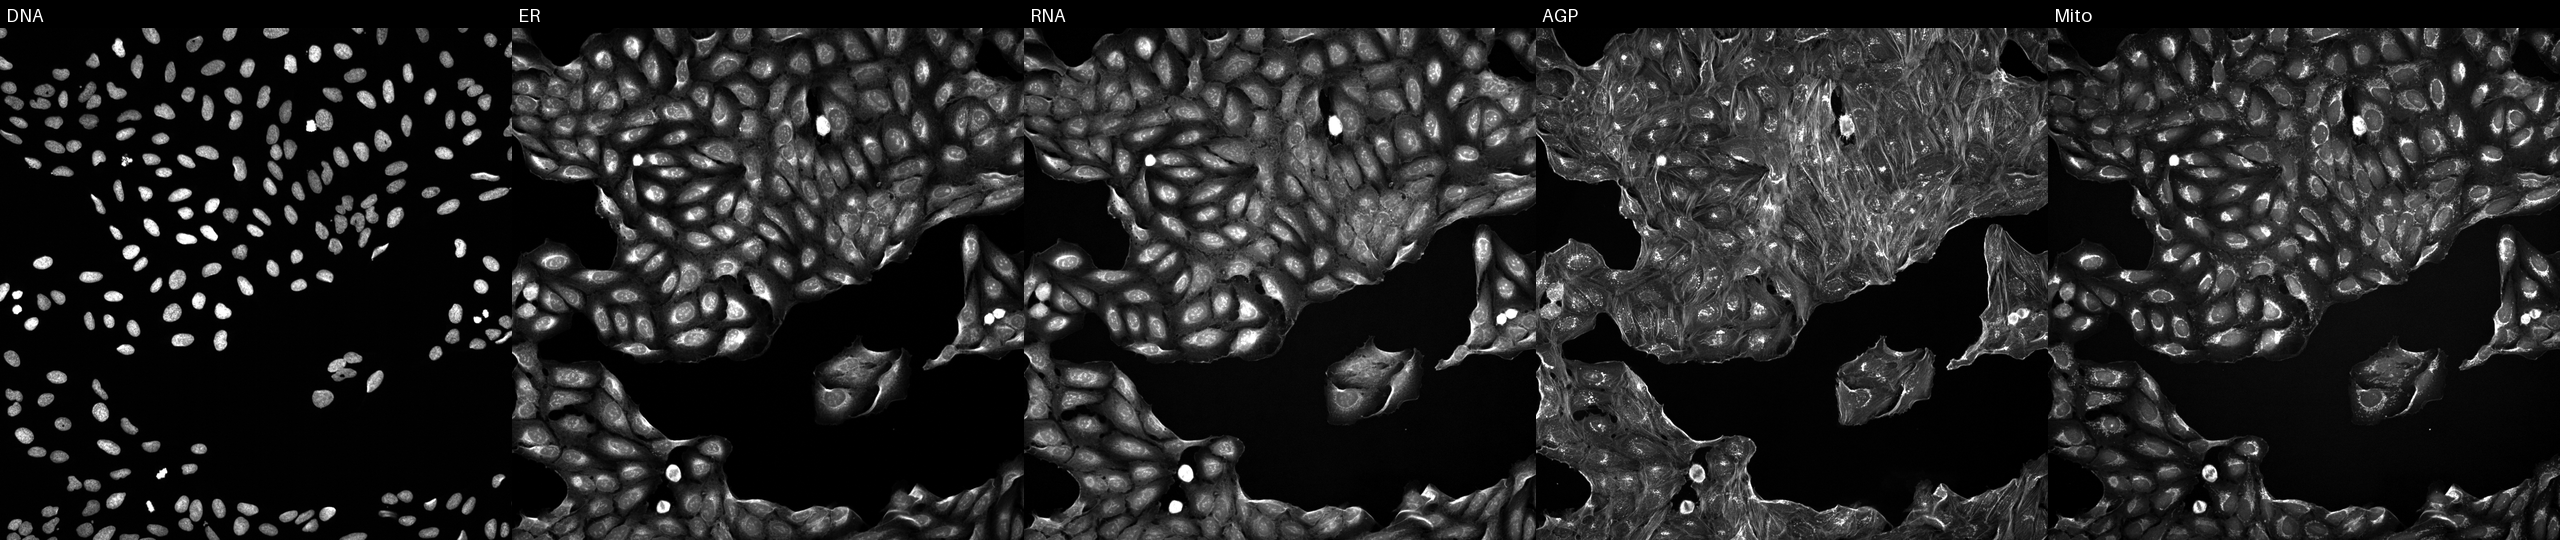
This image strip shows the five Cell Painting channels for a single field of U2OS cells exposed to a small-molecule compound (InChIKey YYOOFJZTRCPVFD-UHFFFAOYSA-N) (JUMP id JCP2022_111730). Channels (left→right): DNA, ER, RNA, AGP, and Mito. Source 5, plate ACPJUM012, well B06.